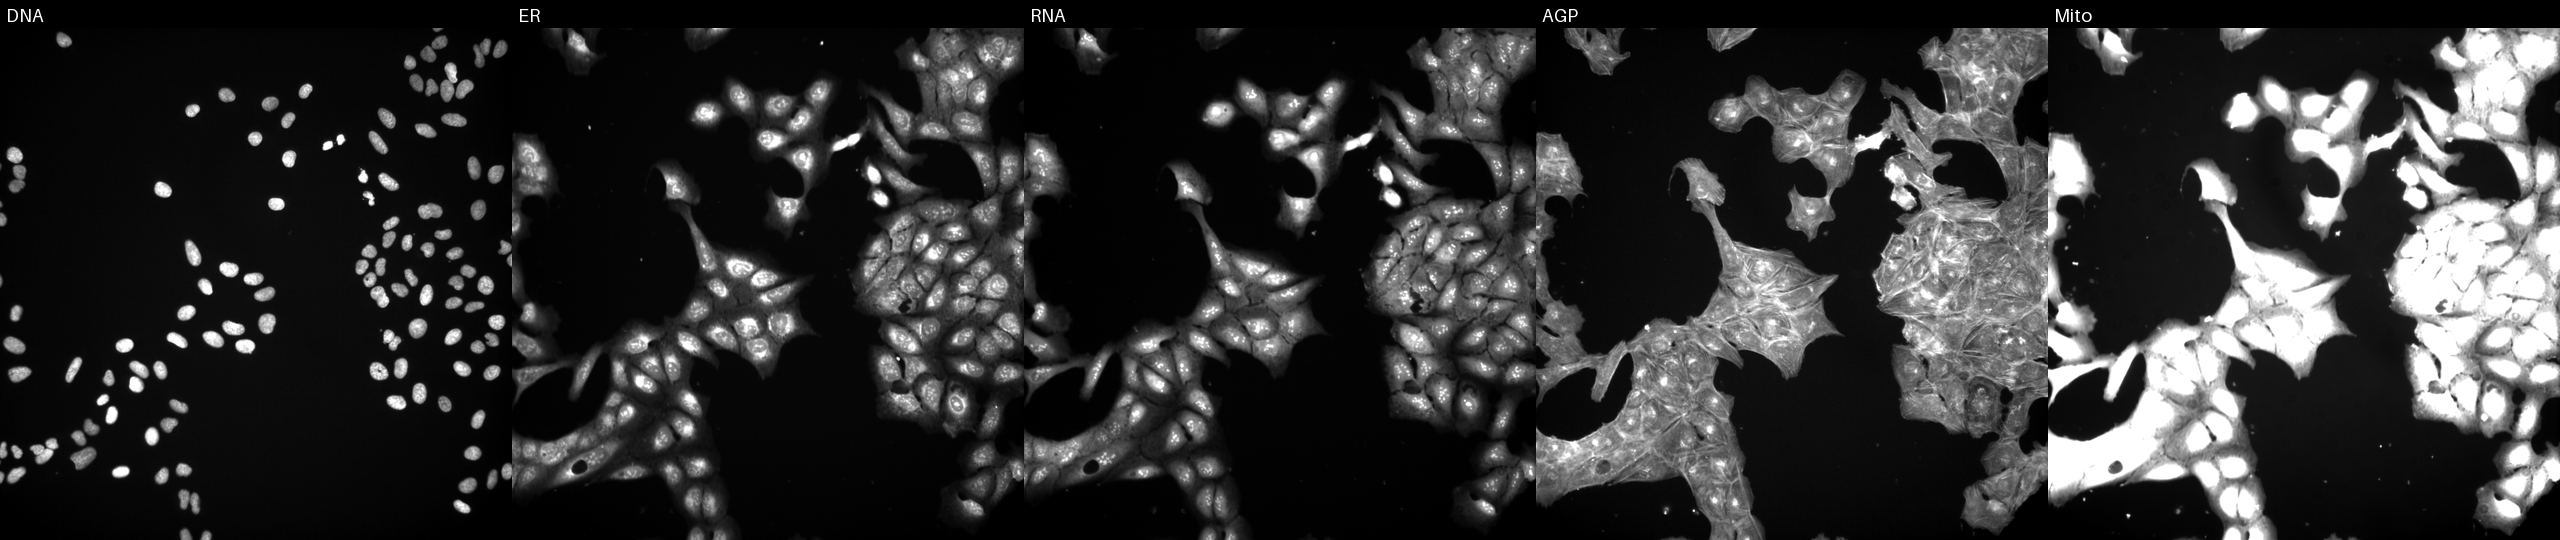
U2OS cells, Cell Painting assay, treated with DMSO vehicle only (negative control). Panels show, left to right, DNA, ER, RNA, AGP, and Mito. Each panel is percentile-stretched 16-bit fluorescence.